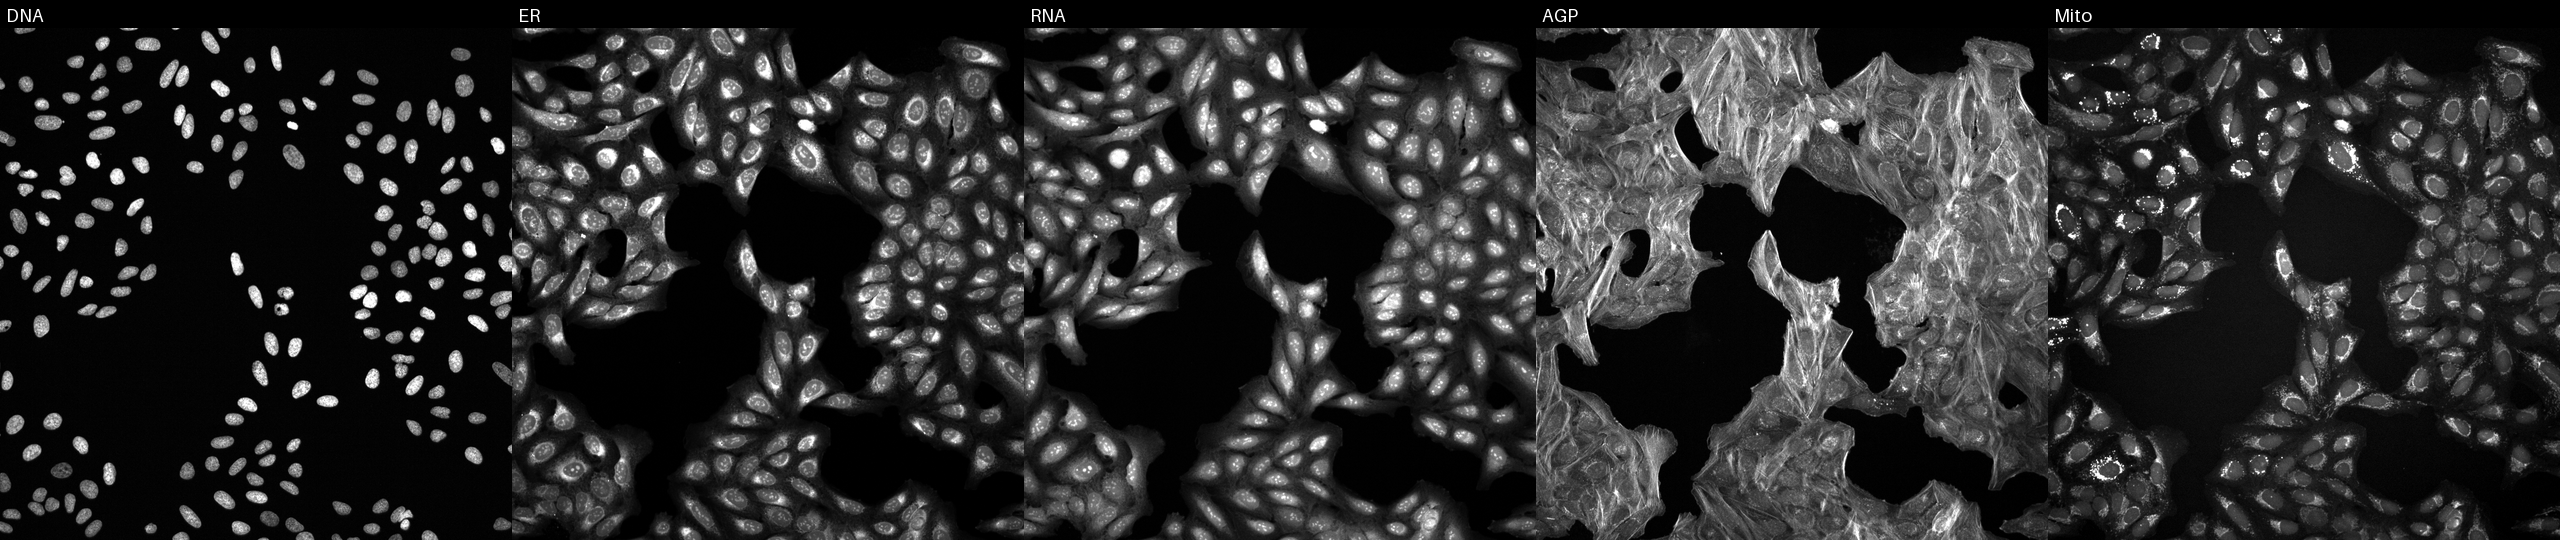
U2OS cells, Cell Painting assay, perturbed with a small-molecule compound (JUMP id JCP2022_004404). Channels (left→right): DNA, ER, RNA, AGP, and Mito. Each panel is percentile-stretched 16-bit fluorescence. Source 6, plate 110000293083, well N19.